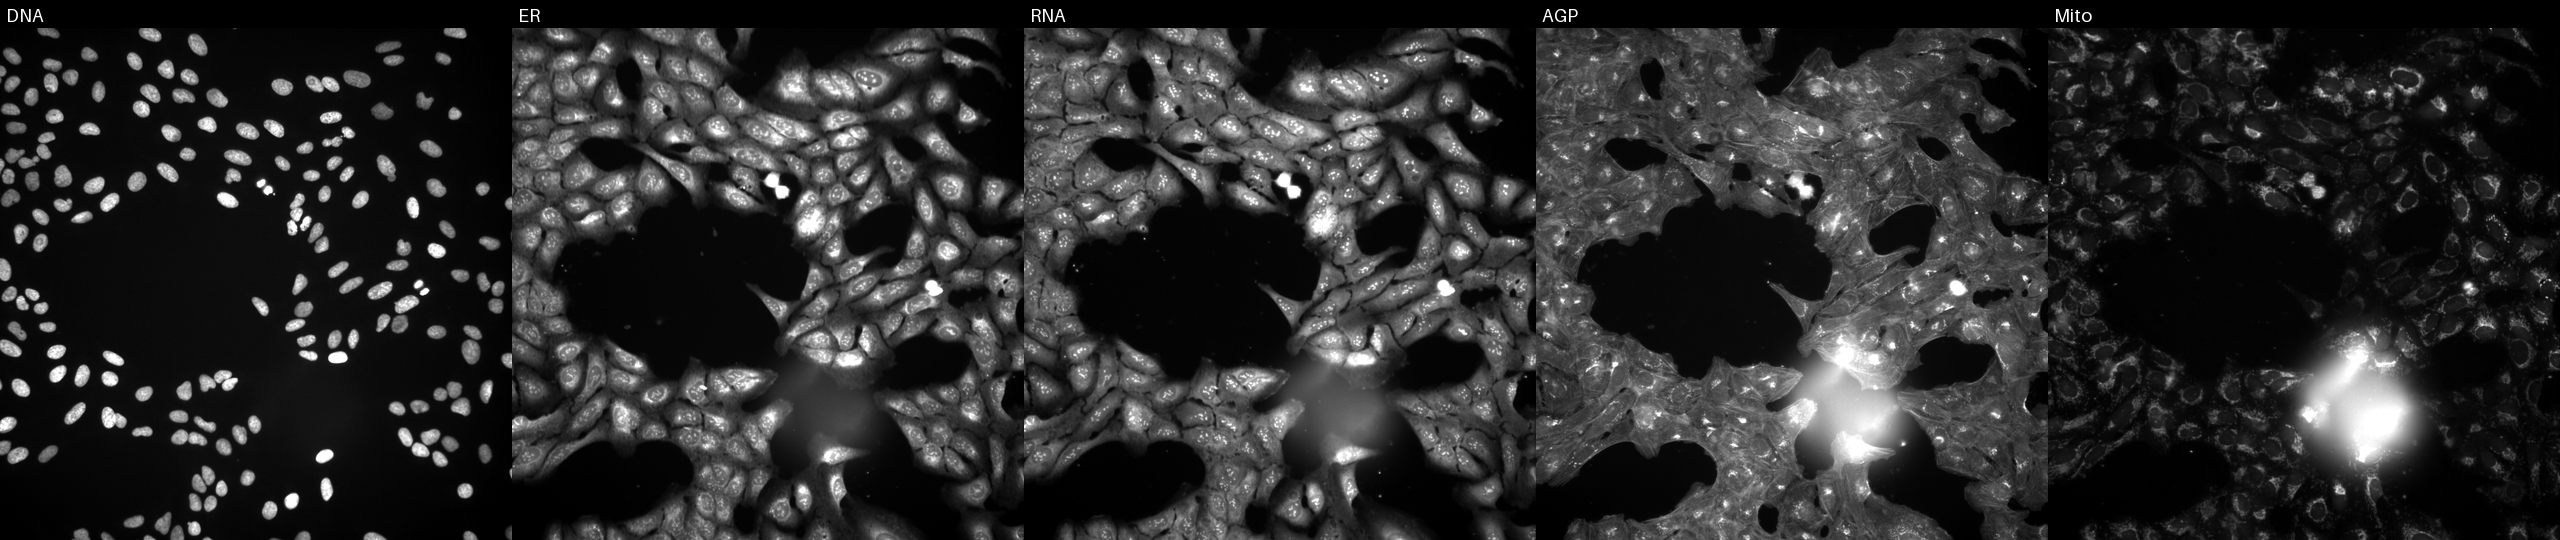
This image strip shows the five Cell Painting channels for a single field of U2OS cells treated with a small-molecule compound. Panels show, left to right, DNA (nuclei); ER (endoplasmic reticulum); RNA (nucleoli and cytoplasmic RNA); AGP (actin cytoskeleton, Golgi, and plasma membrane); Mito (mitochondria).